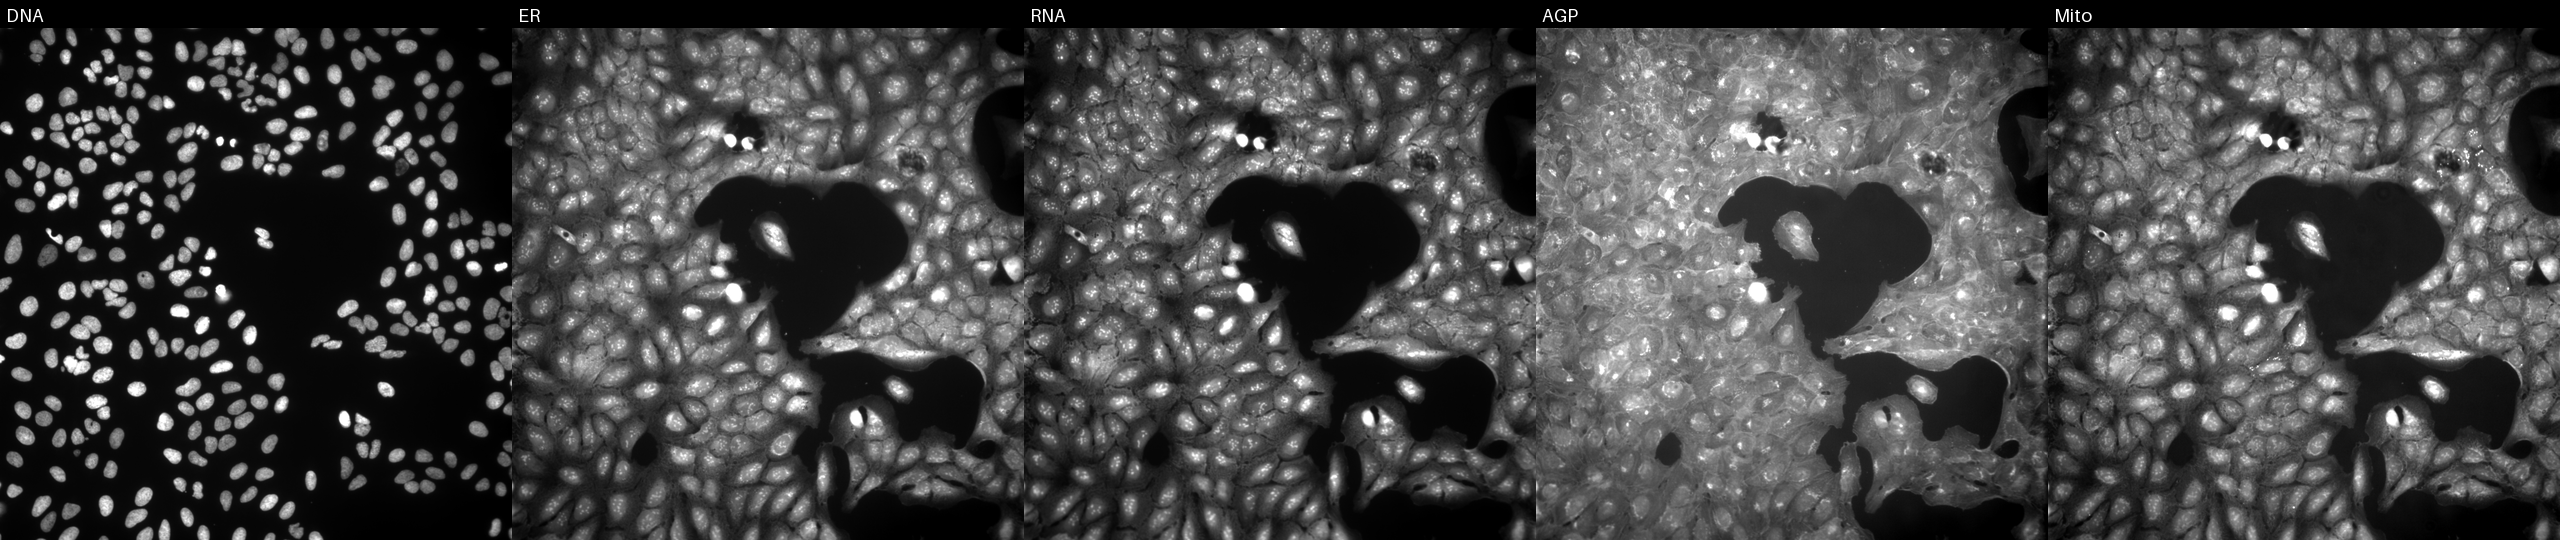
Five-channel Cell Painting image of U2OS cells perturbed with a small-molecule compound [SMILES: CCc1ccc(S(=O)(=O)N(C(=O)c2ccncc2)c2ccc(OC(=O)c3ccncc3)cc2)cc1] (JUMP id JCP2022_027495). Panels show, left to right, DNA (nuclei); ER (endoplasmic reticulum); RNA (nucleoli and cytoplasmic RNA); AGP (actin cytoskeleton, Golgi, and plasma membrane); Mito (mitochondria). Source 9, plate GR00003381, well V19.